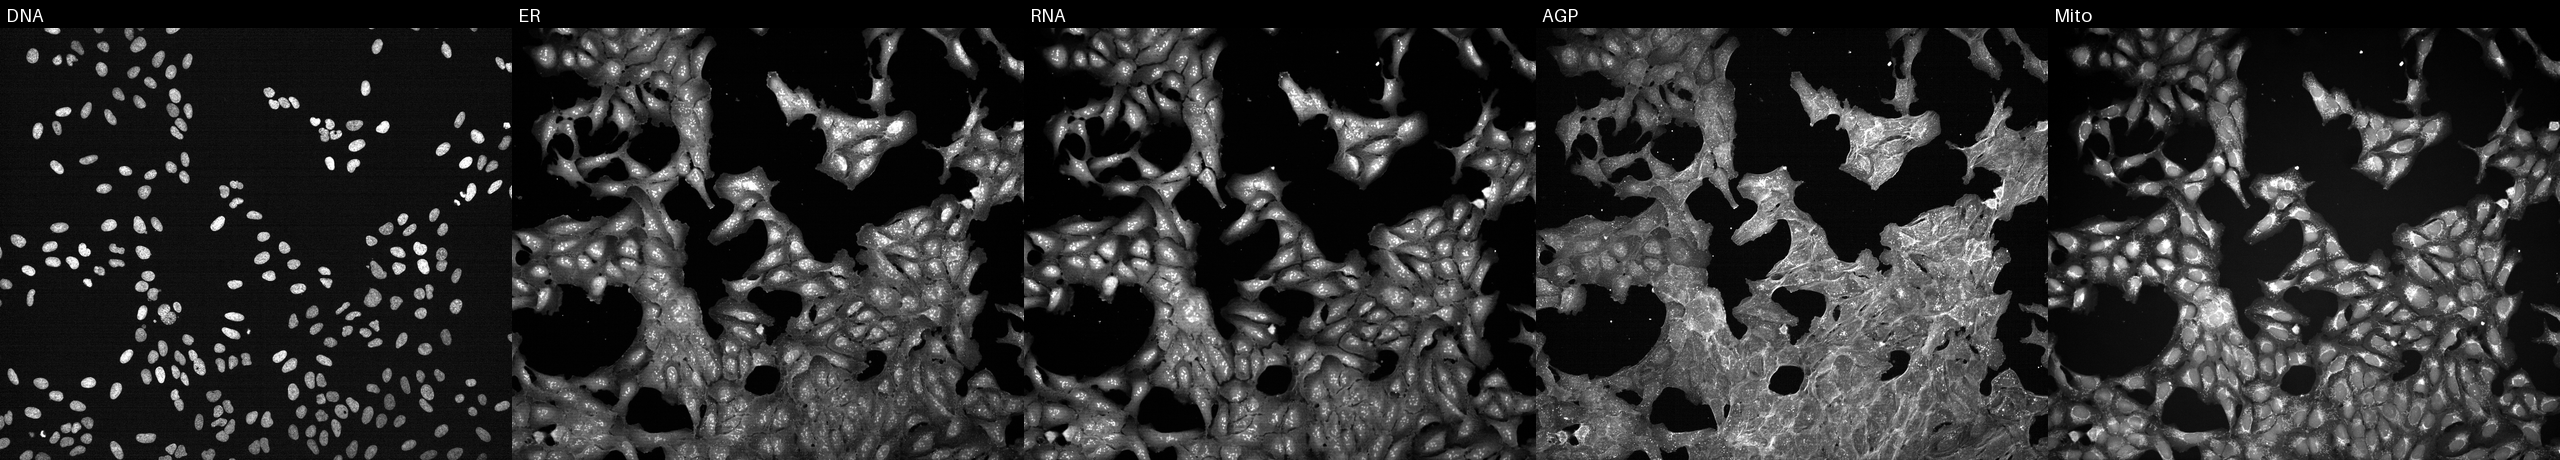
The five panels, left to right, show Hoechst 33342, concanavalin A, SYTO 14, phalloidin and WGA, MitoTracker. U2OS osteosarcoma cells treated with DMSO vehicle only (negative control). Cell Painting assay, JUMP-CP dataset.